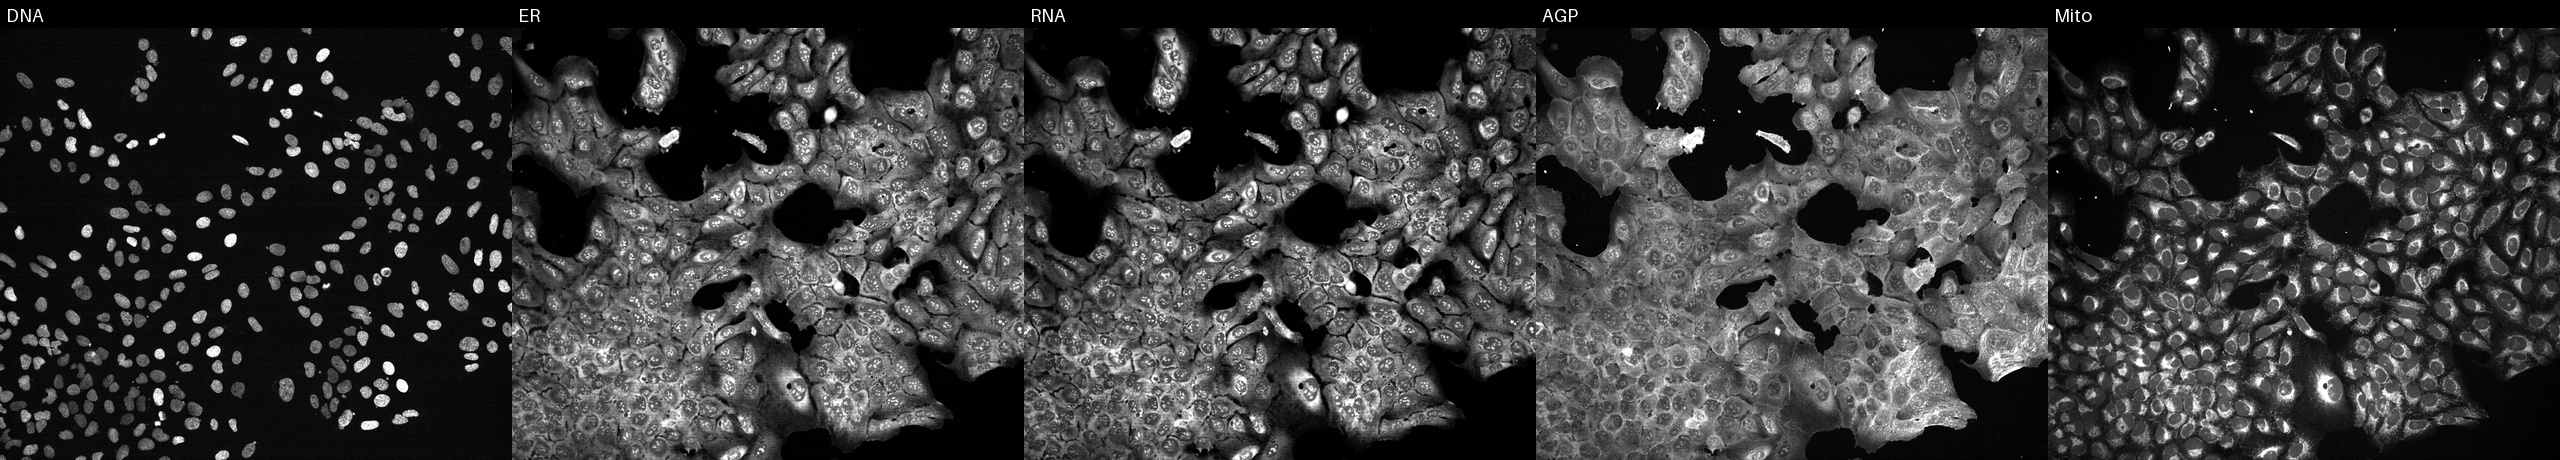
JUMP Cell Painting — CRISPR plate. U2OS cells with ASTL knocked out by CRISPR. Channels (left→right): Hoechst 33342, concanavalin A, SYTO 14, phalloidin and WGA, MitoTracker.